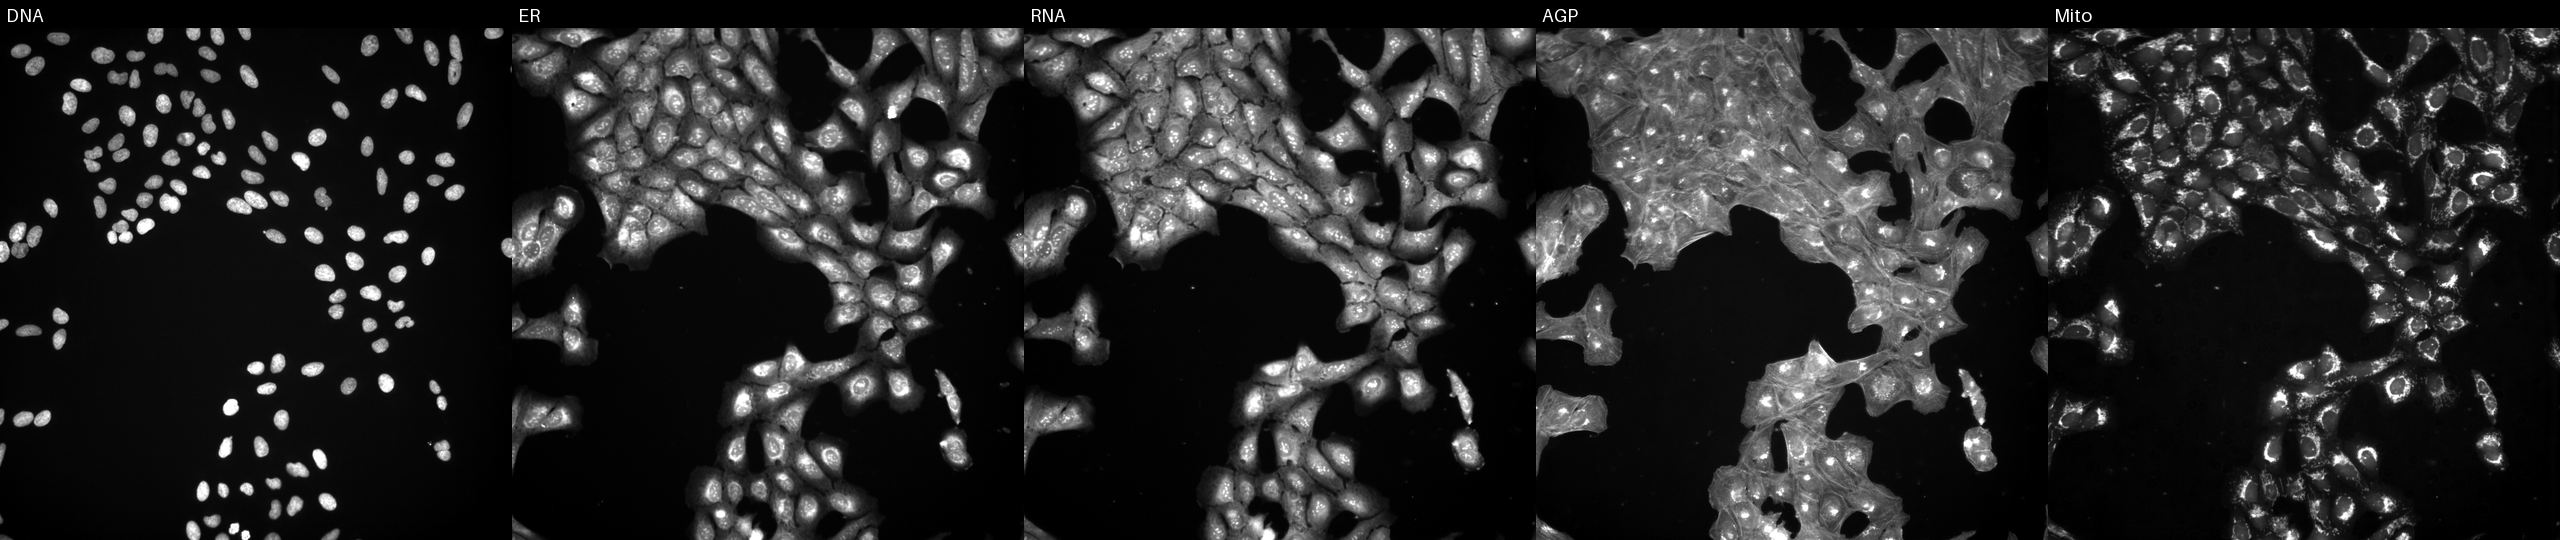
JUMP Cell Painting — COMPOUND plate. U2OS cells perturbed with a small-molecule compound (InChIKey MXISODGGJKNSQD-UHFFFAOYSA-N) [SMILES: COc1ccc(CC(=O)OCC(=O)NC(=O)NC2CCCCC2)cc1]. Channels (left→right): DNA, ER, RNA, AGP, and Mito.